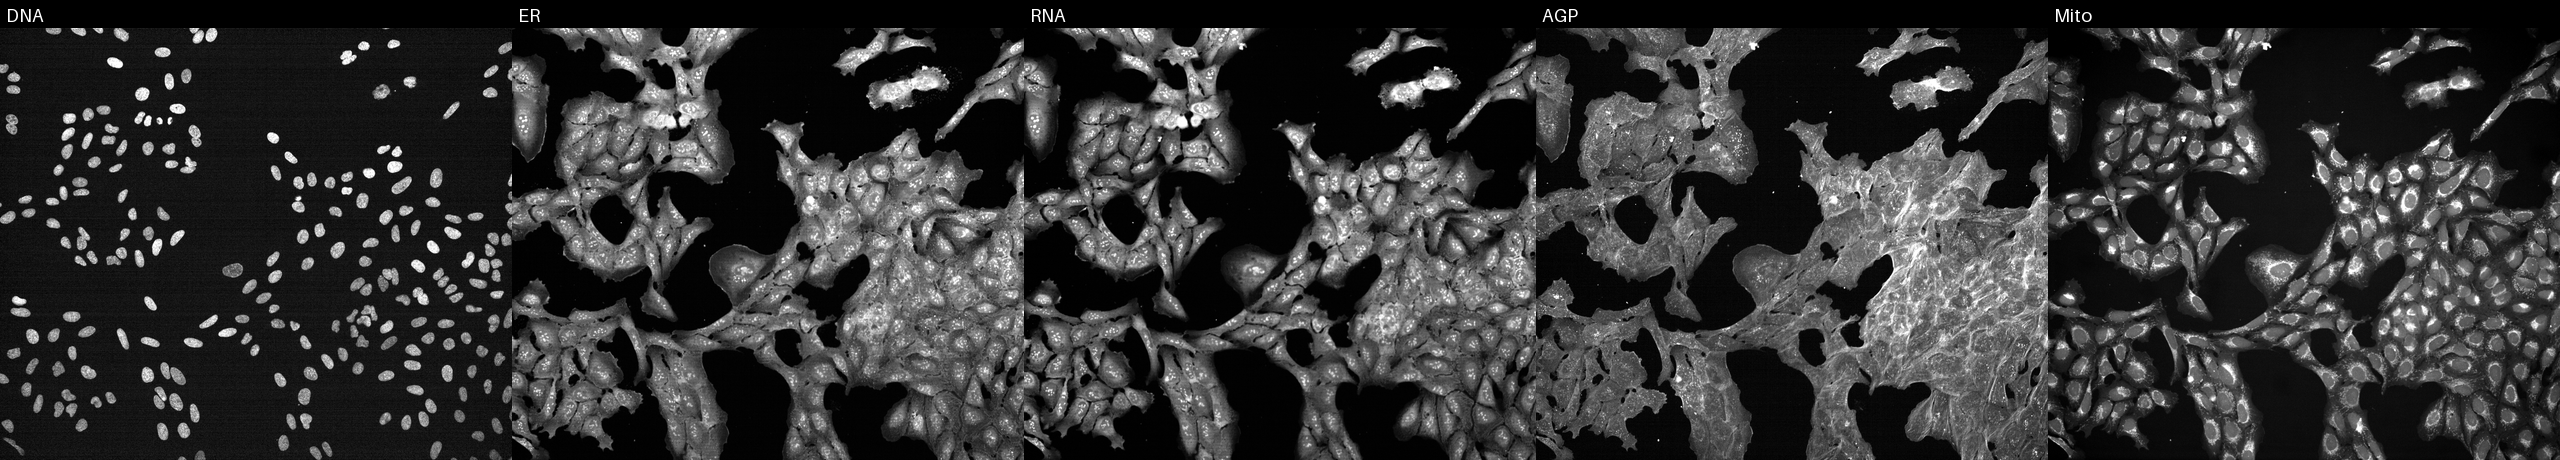
Channels (left→right): DNA, ER, RNA, AGP, and Mito. U2OS osteosarcoma cells treated with DMSO vehicle only (negative control) (JUMP id JCP2022_033924). Cell Painting assay, JUMP-CP dataset. Source 7, plate CP3-SC1-25, well J12.